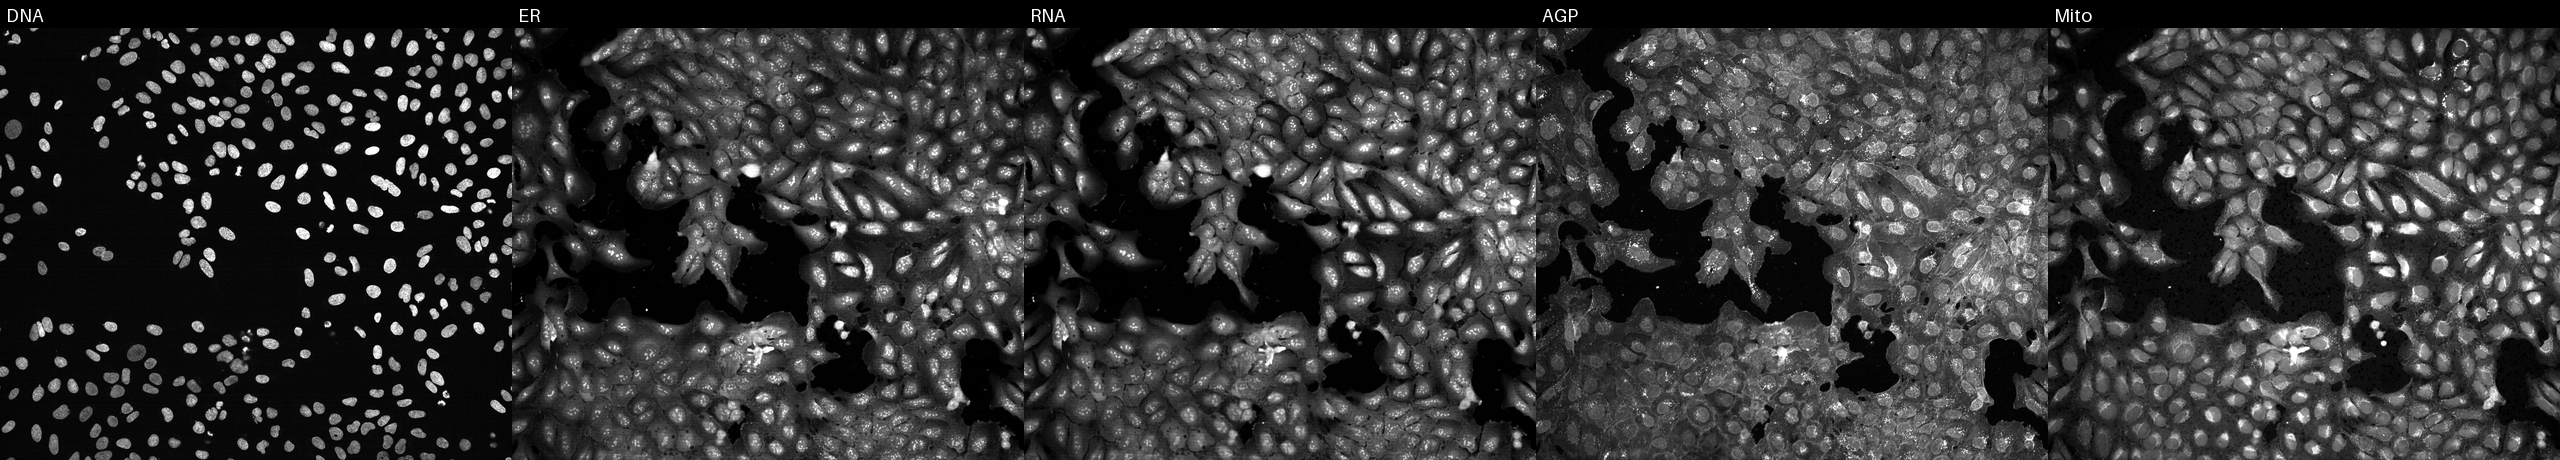
This image strip shows the five Cell Painting channels for a single field of U2OS cells with no CRISPR guide (negative control). Channels (left→right): Hoechst 33342, concanavalin A, SYTO 14, phalloidin and WGA, MitoTracker.